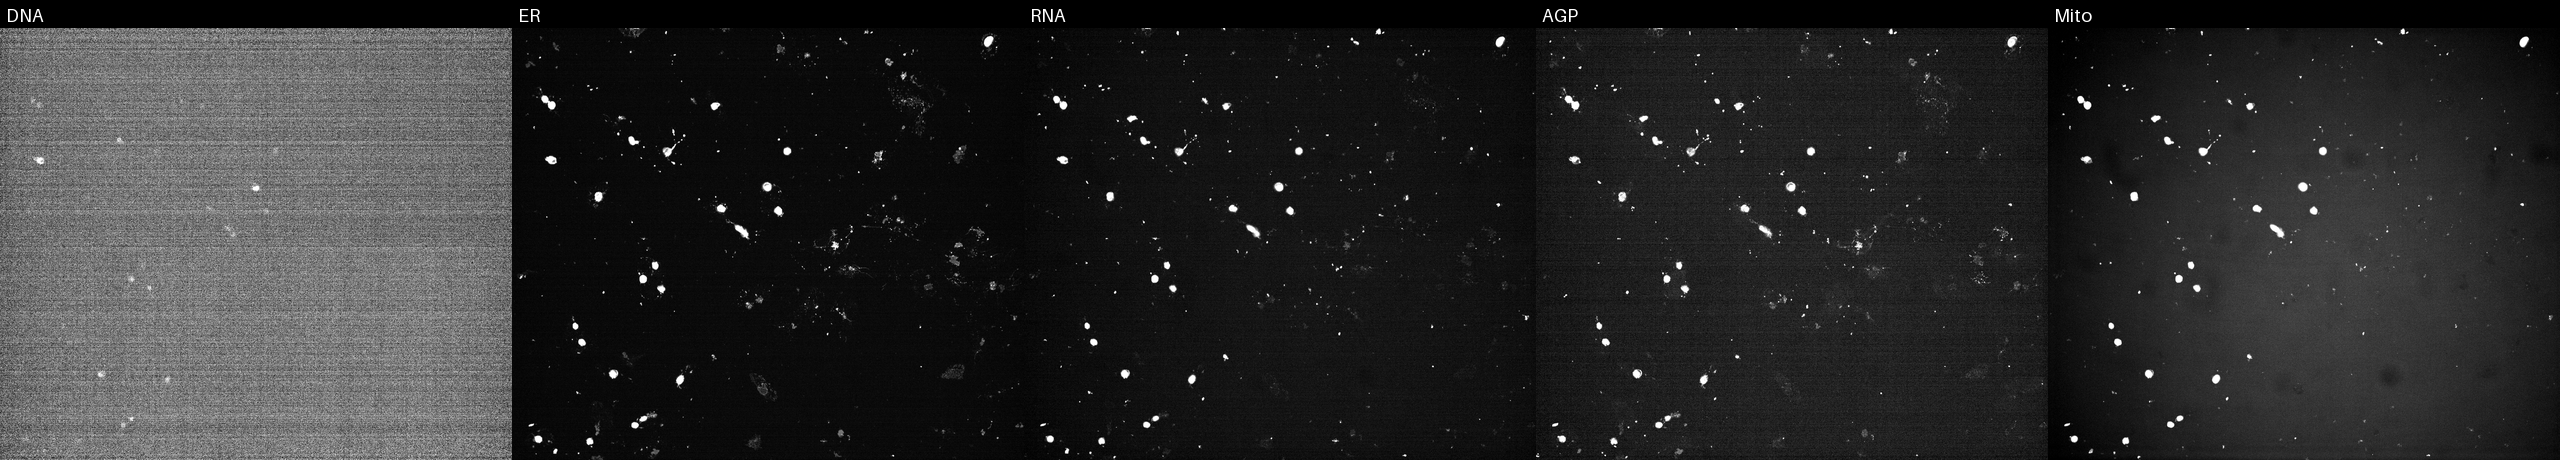
High-content fluorescence microscopy (Cell Painting). Cell line: U2OS. Perturbation: perturbed with a small-molecule compound (InChIKey LSFLAQVDISHMNB-UHFFFAOYSA-N) (JUMP id JCP2022_051415). Panels show, left to right, Hoechst 33342, concanavalin A, SYTO 14, phalloidin and WGA, MitoTracker. Source 7, plate CP1-SC1-25, well H14.